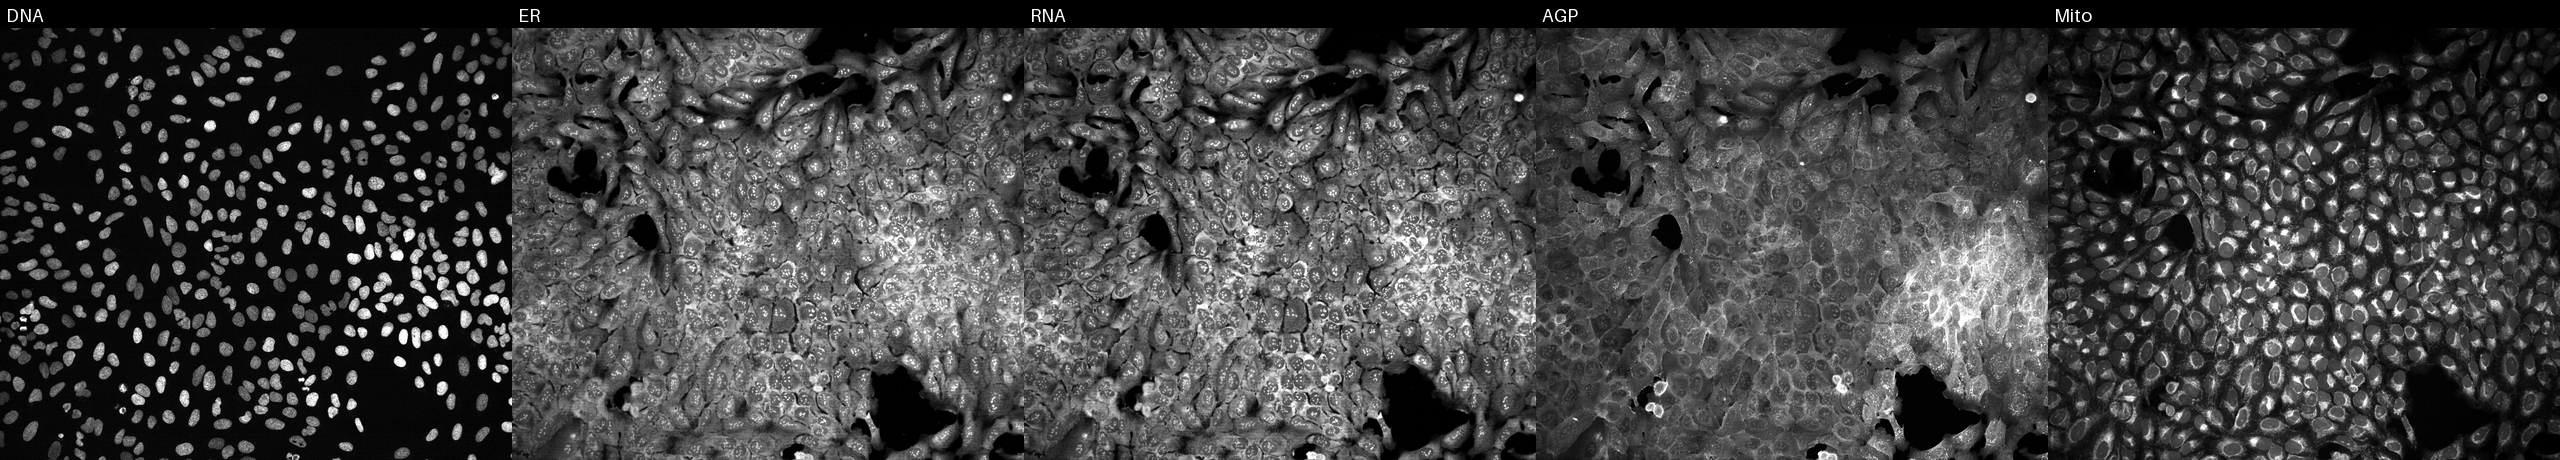
U2OS cells, Cell Painting assay, CRISPR-edited to disrupt TMPRSS7. Channels (left→right): DNA (nuclei); ER (endoplasmic reticulum); RNA (nucleoli and cytoplasmic RNA); AGP (actin cytoskeleton, Golgi, and plasma membrane); Mito (mitochondria). Each panel is percentile-stretched 16-bit fluorescence.